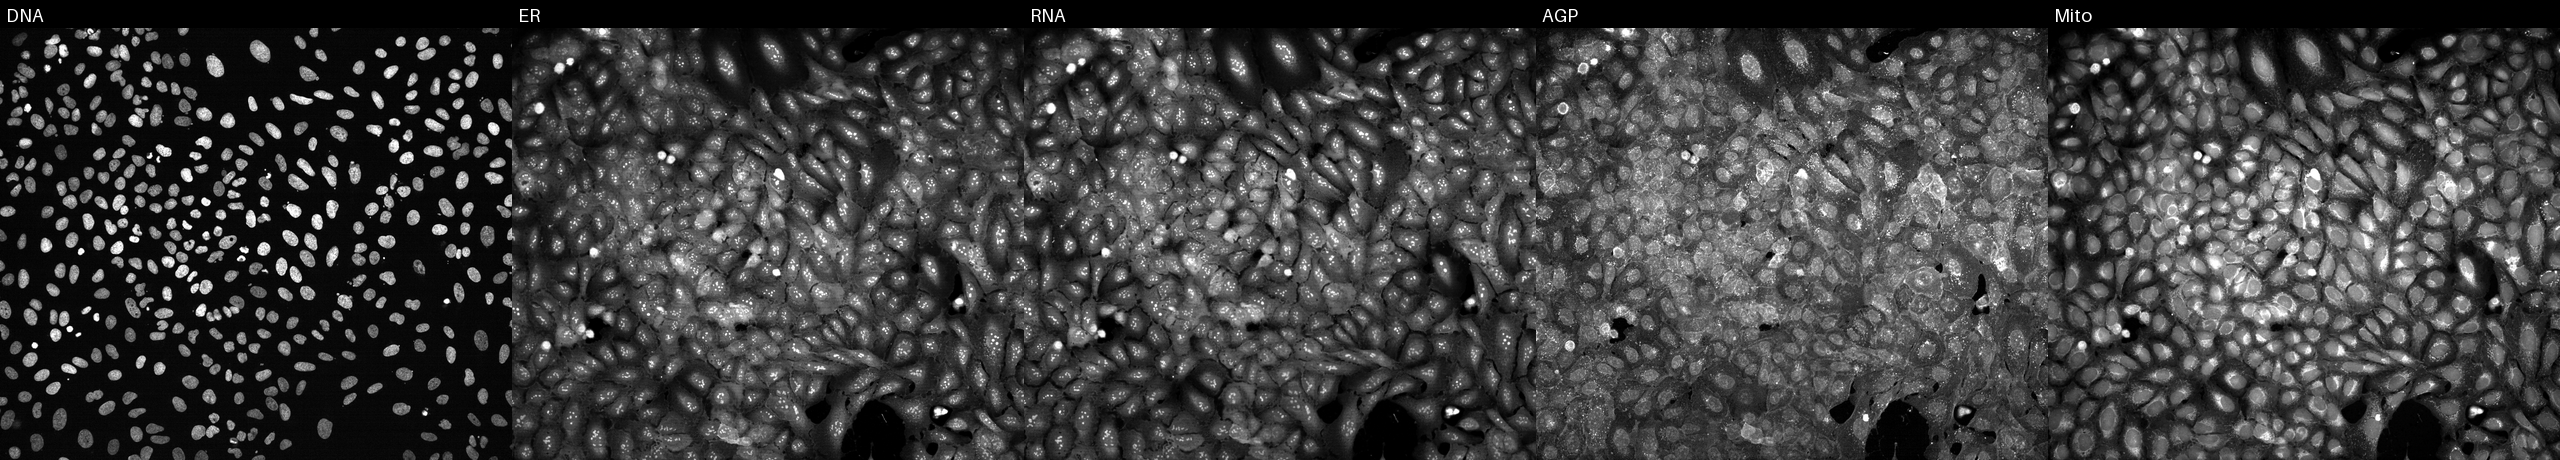
High-content fluorescence microscopy (Cell Painting). Cell line: U2OS. Perturbation: with CA14 knocked out by CRISPR. From left to right: DNA (nuclei); ER (endoplasmic reticulum); RNA (nucleoli and cytoplasmic RNA); AGP (actin cytoskeleton, Golgi, and plasma membrane); Mito (mitochondria). Source 13, plate CP-CC9-R1-02, well P15.